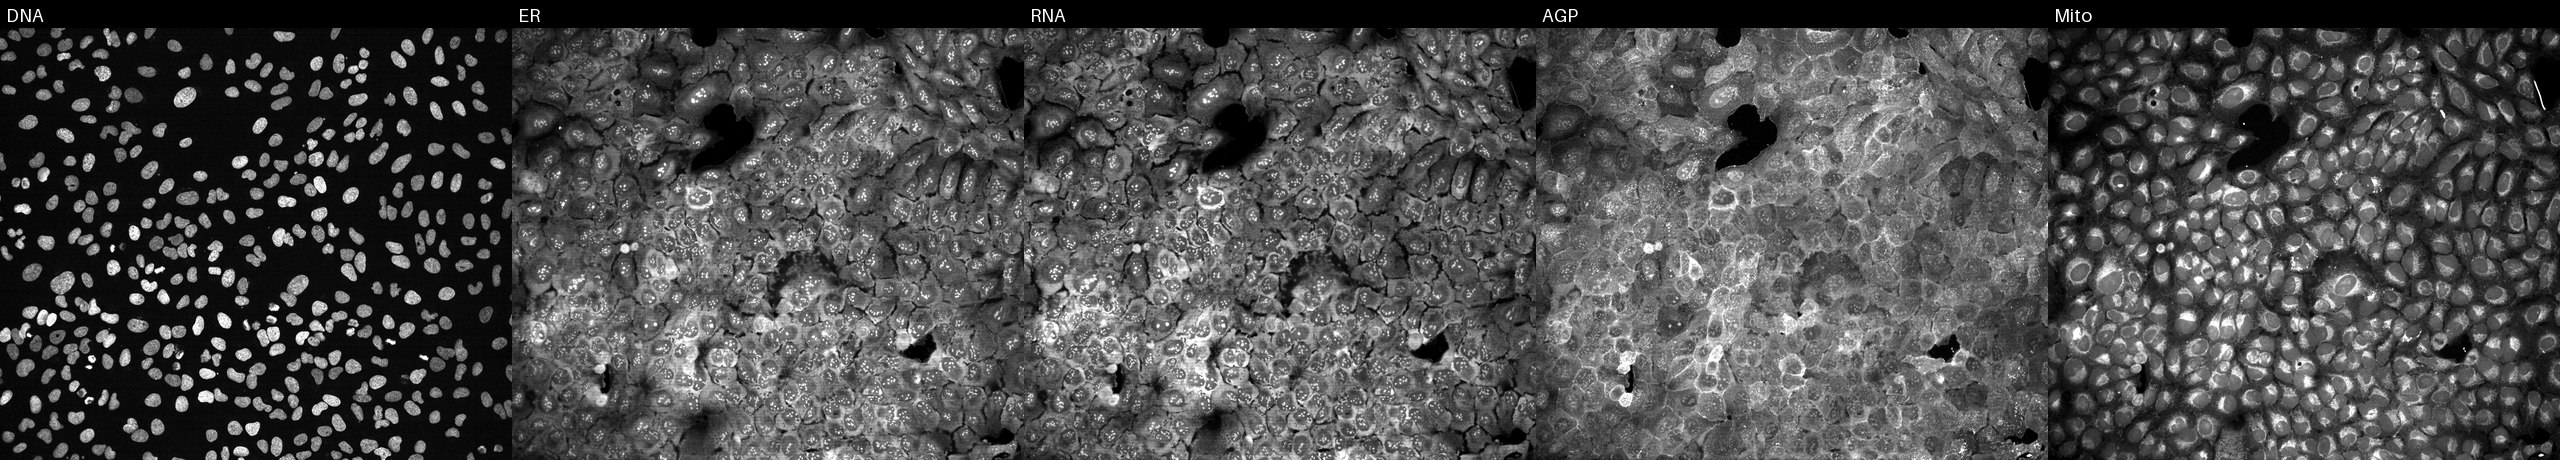
High-content fluorescence microscopy (Cell Painting). Cell line: U2OS. Perturbation: CRISPR-edited to disrupt PTGES (JUMP id JCP2022_805651). Channels (left→right): DNA (nuclei); ER (endoplasmic reticulum); RNA (nucleoli and cytoplasmic RNA); AGP (actin cytoskeleton, Golgi, and plasma membrane); Mito (mitochondria). Source 13, plate CP-CC9-R5-01, well E15.